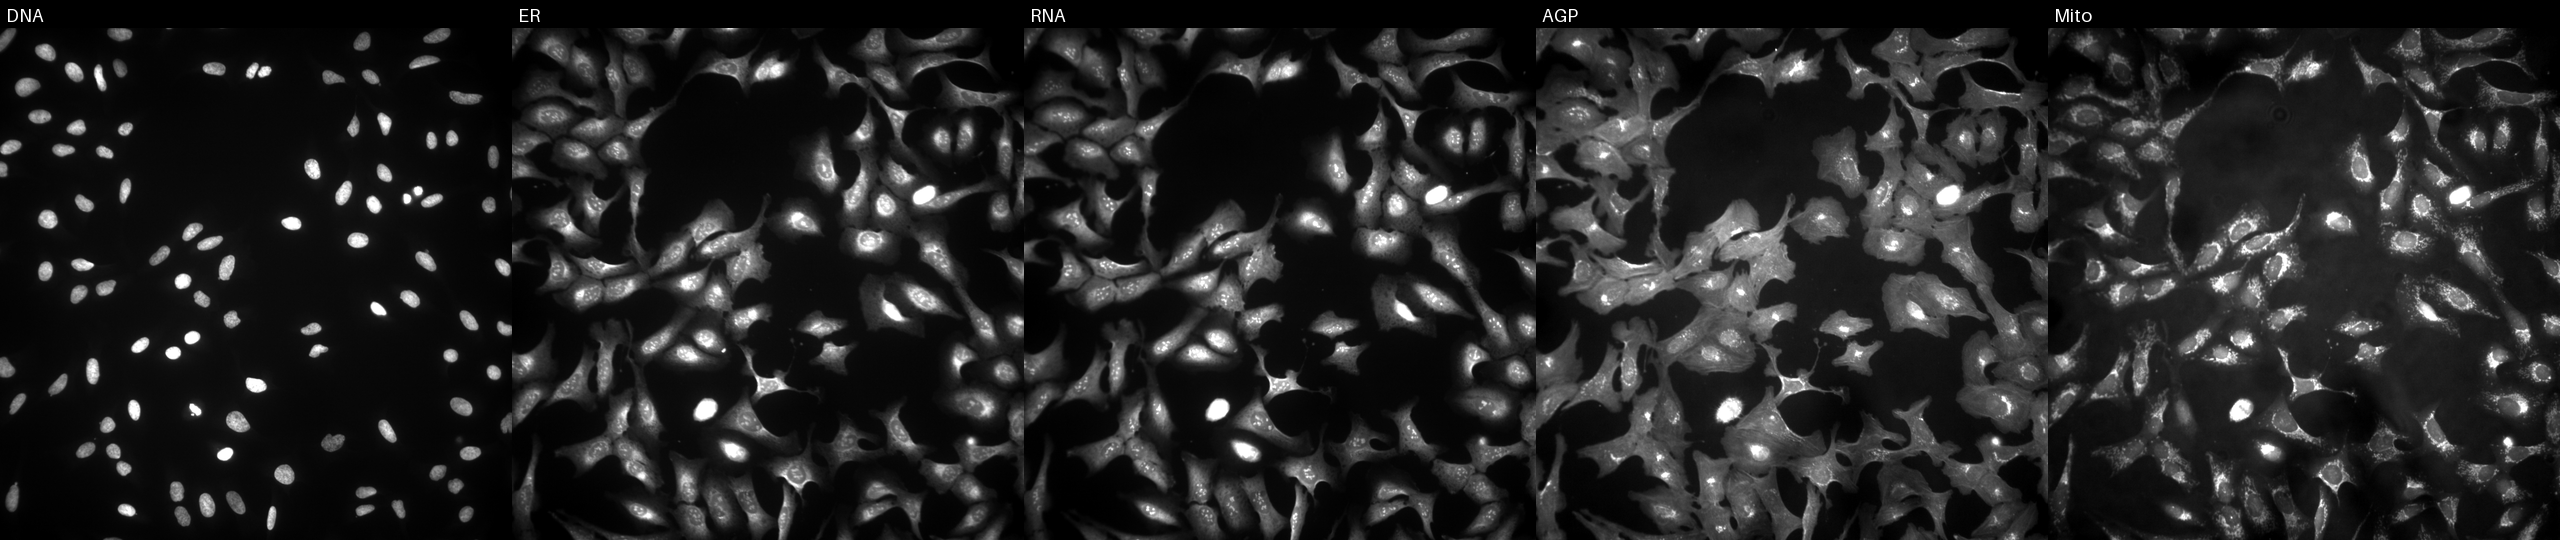
The five panels, left to right, show DNA (nuclei); ER (endoplasmic reticulum); RNA (nucleoli and cytoplasmic RNA); AGP (actin cytoskeleton, Golgi, and plasma membrane); Mito (mitochondria). U2OS osteosarcoma cells overexpressing ARFGAP1 via ORF transduction. Cell Painting assay, JUMP-CP dataset.